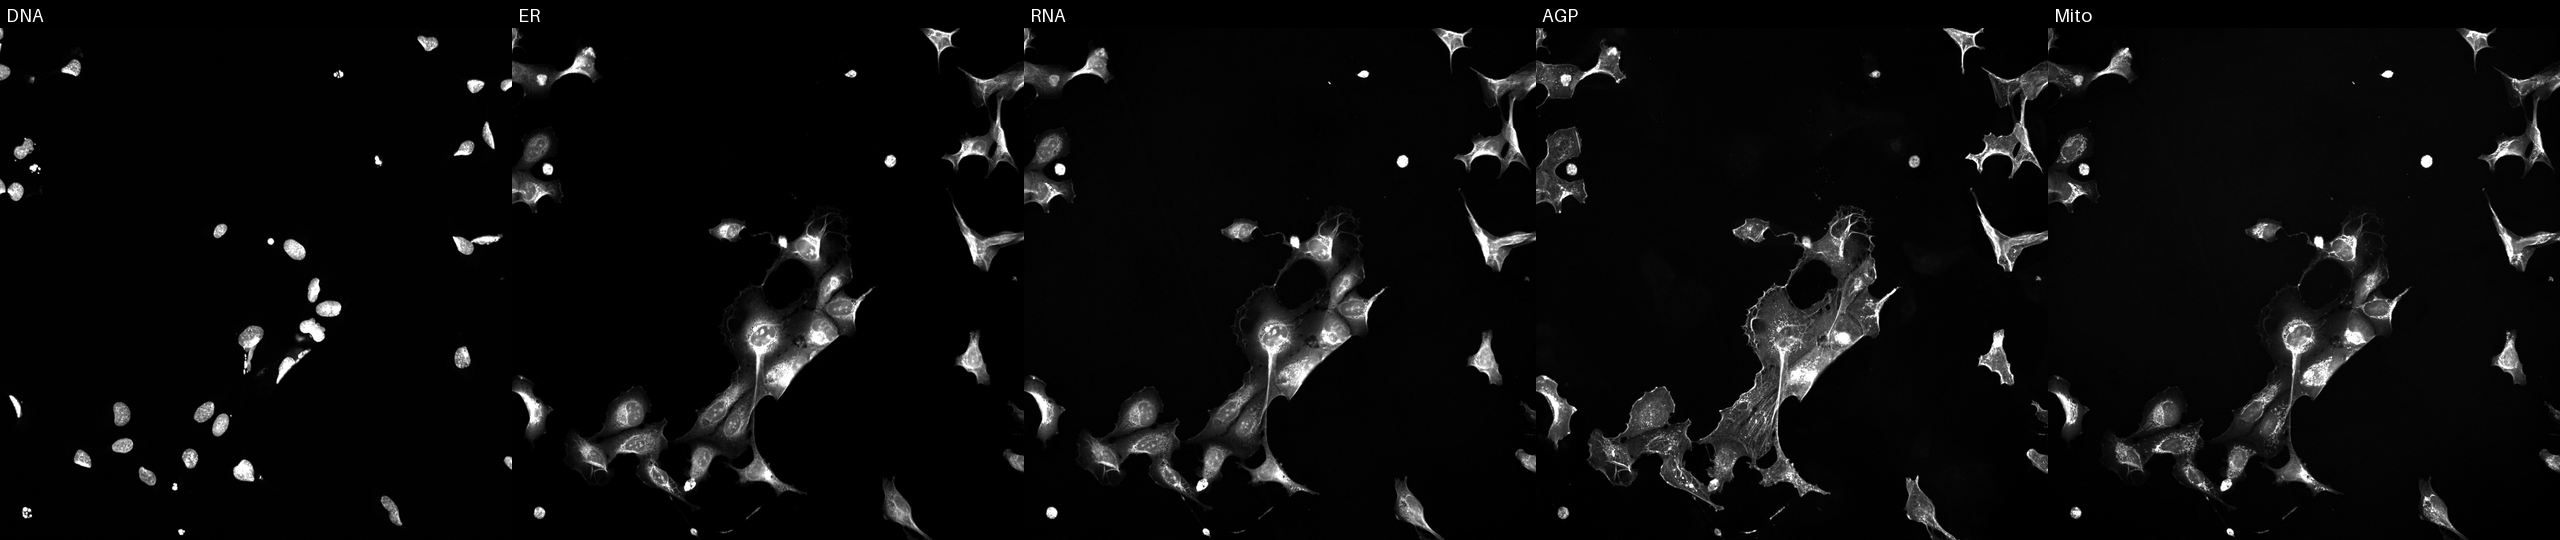
The five panels, left to right, show DNA (nuclei); ER (endoplasmic reticulum); RNA (nucleoli and cytoplasmic RNA); AGP (actin cytoskeleton, Golgi, and plasma membrane); Mito (mitochondria). U2OS osteosarcoma cells treated with a small-molecule compound [SMILES: CCC1C(=O)N(C)c2c[nH]c(=Nc3ccc(C(=O)NC4CCN(C)CC4)cc3OC)nc2N1C1CCCC1] (JUMP id JCP2022_105442). Cell Painting assay, JUMP-CP dataset. Source 5, plate ACPJUM012, well J20.